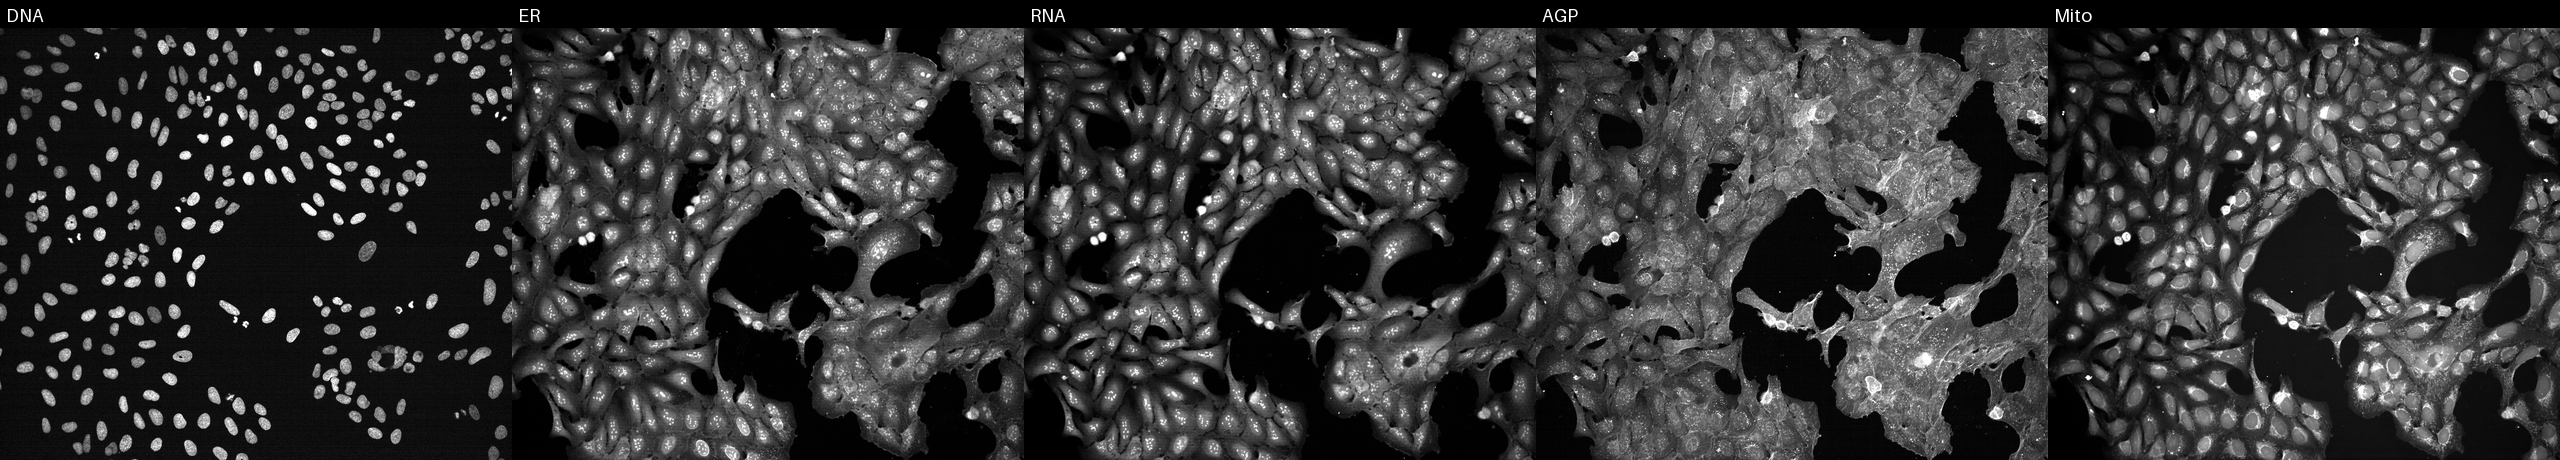
Panels show, left to right, Hoechst 33342, concanavalin A, SYTO 14, phalloidin and WGA, MitoTracker. U2OS osteosarcoma cells treated with DMSO vehicle only (negative control) (JUMP id JCP2022_033924). Cell Painting assay, JUMP-CP dataset.